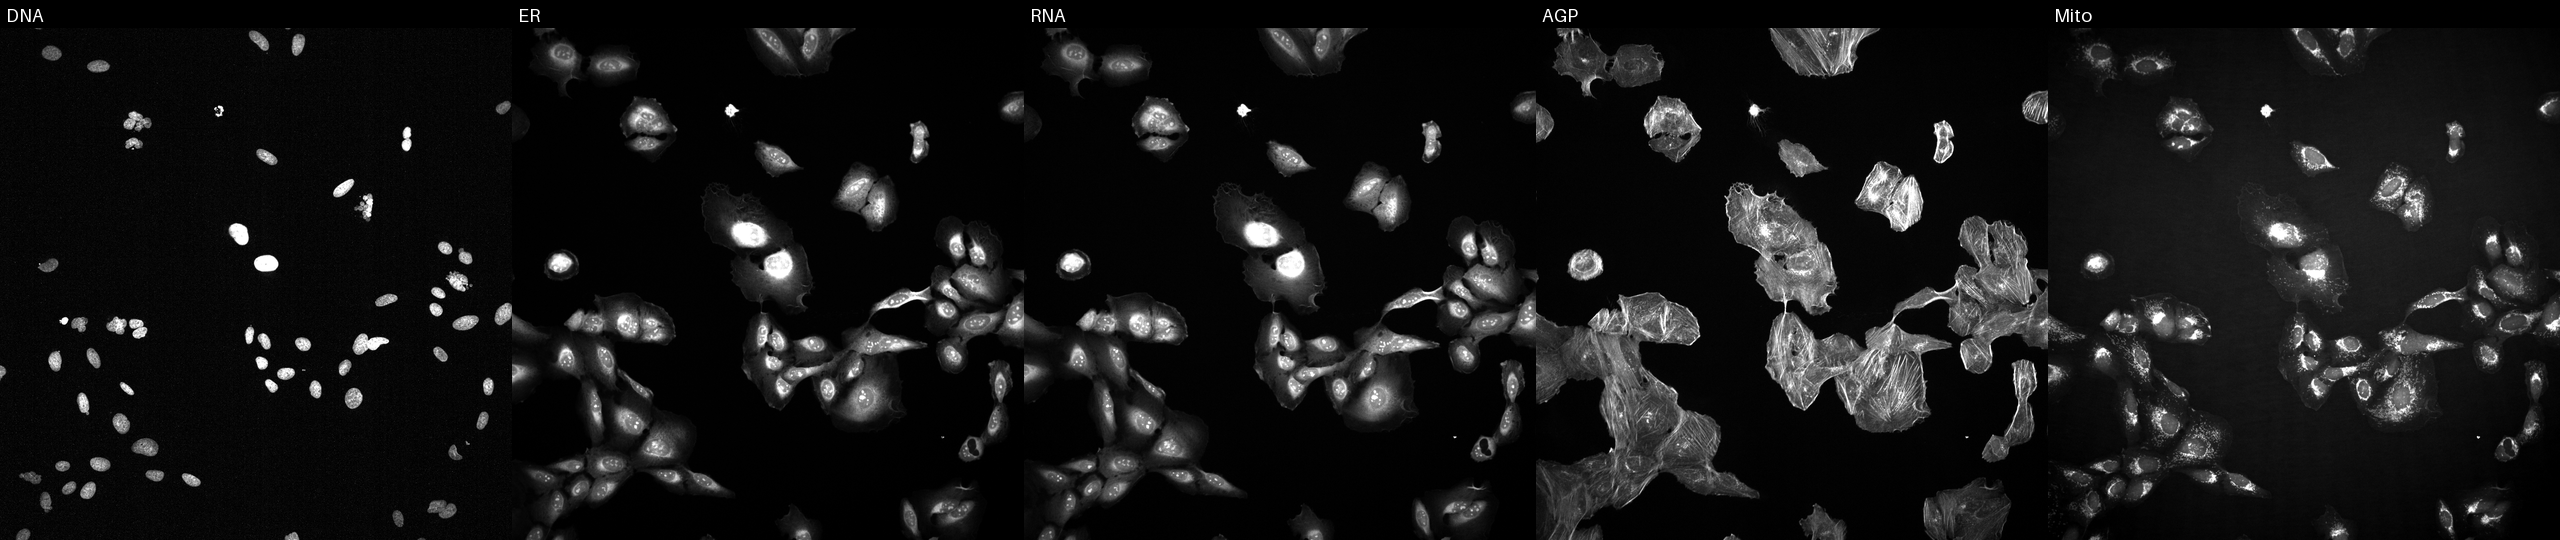
High-content fluorescence microscopy (Cell Painting). Cell line: U2OS. Perturbation: exposed to the positive-control compound TC-S-7004. Panels show, left to right, DNA, ER, RNA, AGP, and Mito. Source 2, plate 1053601756, well P01.